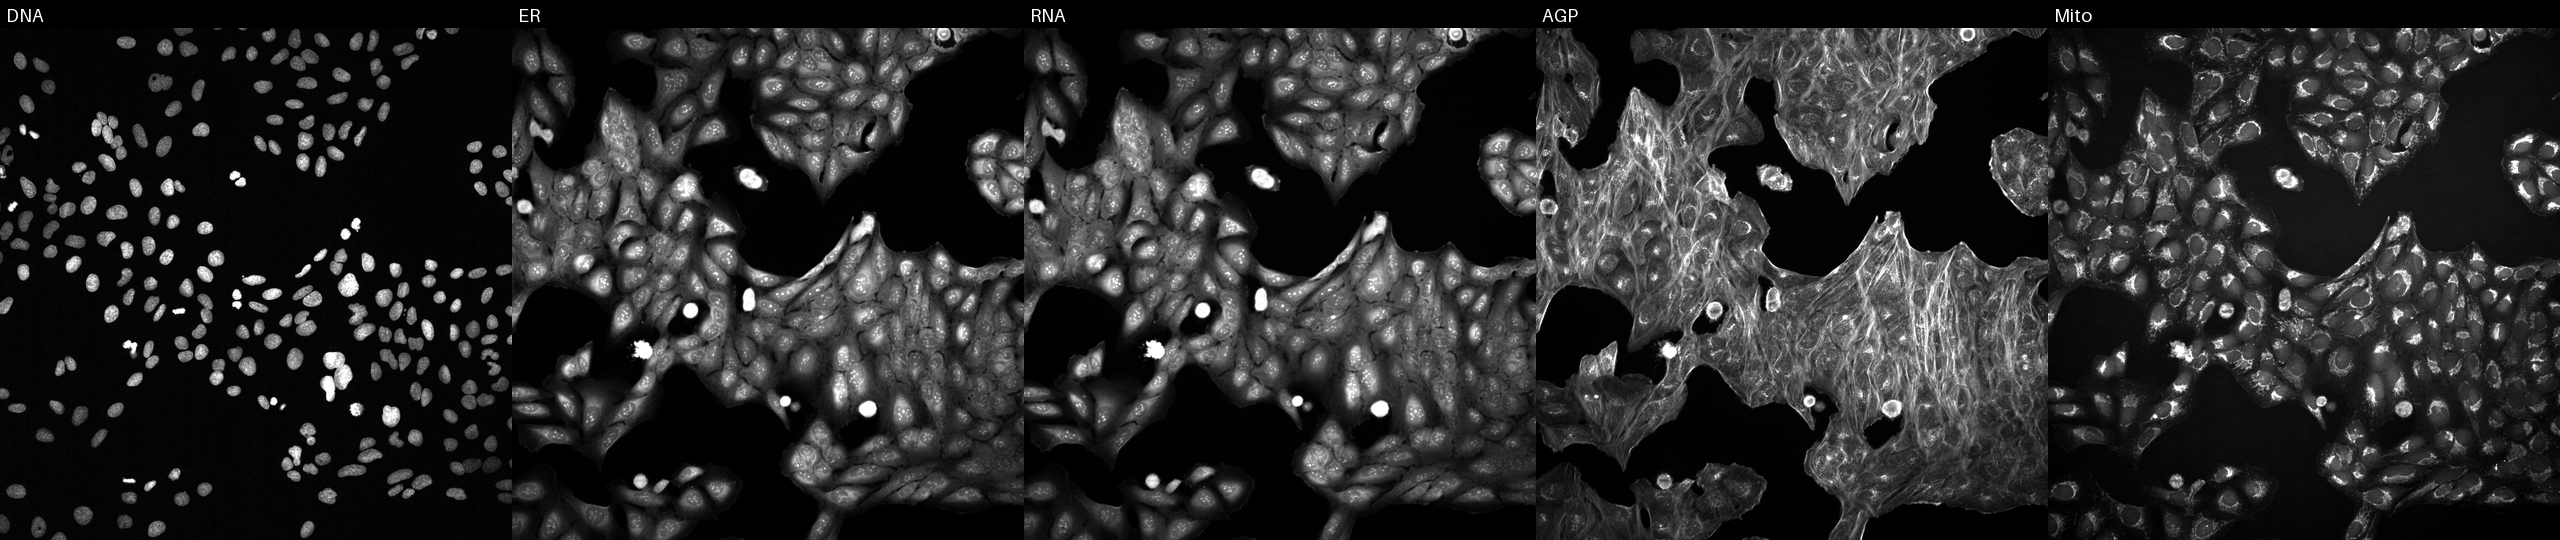
The five panels, left to right, show DNA (nuclei); ER (endoplasmic reticulum); RNA (nucleoli and cytoplasmic RNA); AGP (actin cytoskeleton, Golgi, and plasma membrane); Mito (mitochondria). U2OS osteosarcoma cells exposed to a small-molecule compound (InChIKey ZUSCNQZSNAWNEY-UHFFFAOYSA-N) [SMILES: CCOc1ccc(C(=O)N2CCN(c3ccc([N+](=O)[O-])cc3)CC2)cc1Cl]. Cell Painting assay, JUMP-CP dataset. Source 2, plate 1053601756, well C12.